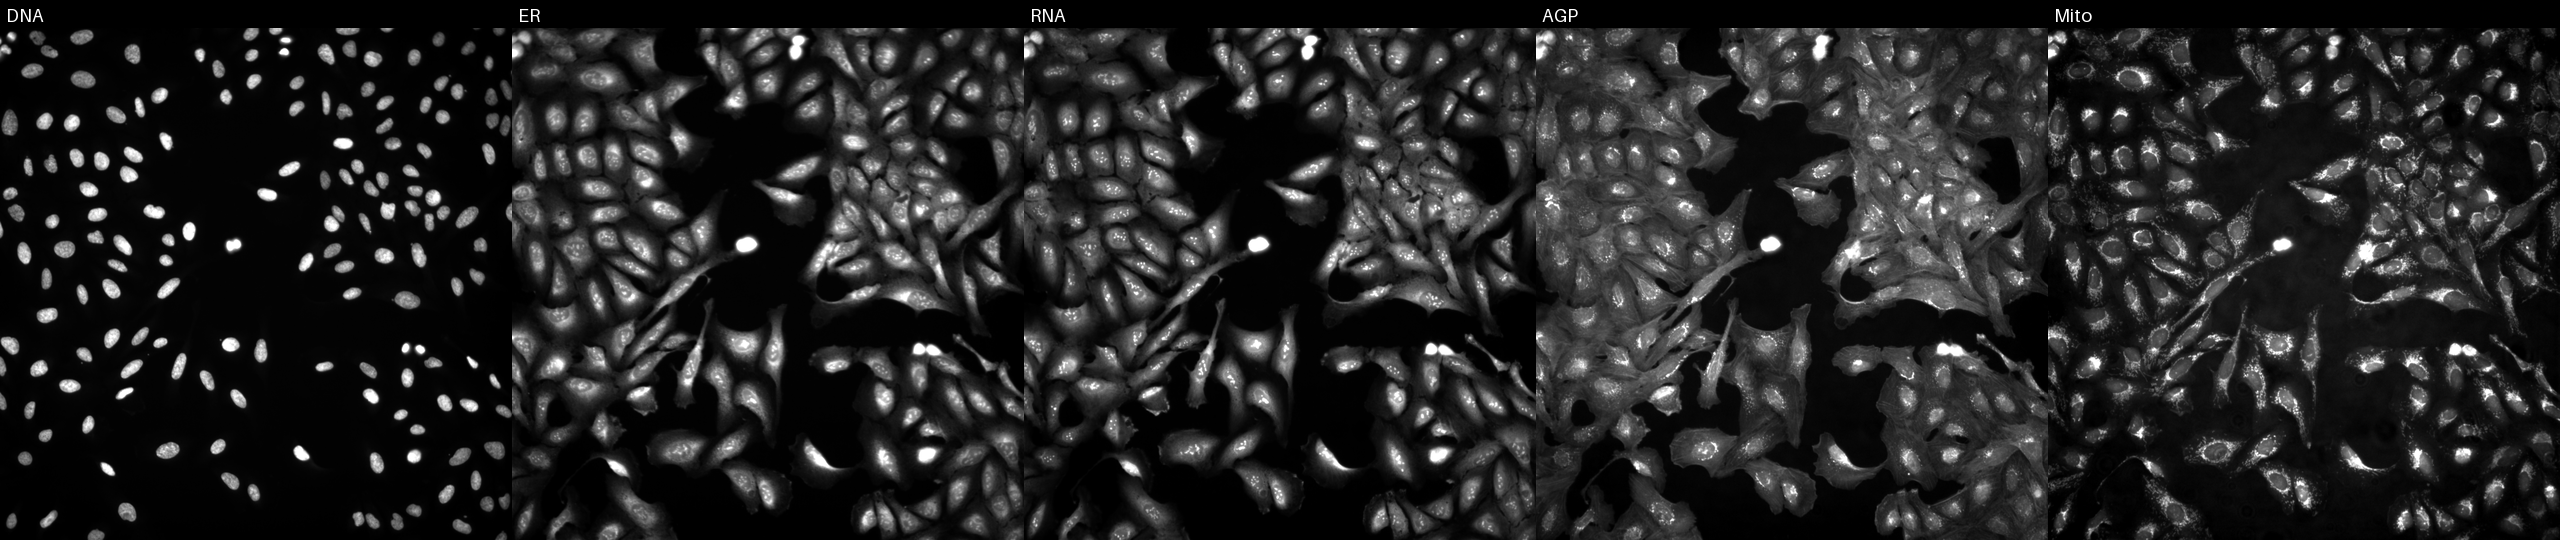
JUMP Cell Painting — ORF plate. U2OS cells untreated (empty-well control). From left to right: DNA, ER, RNA, AGP, and Mito.